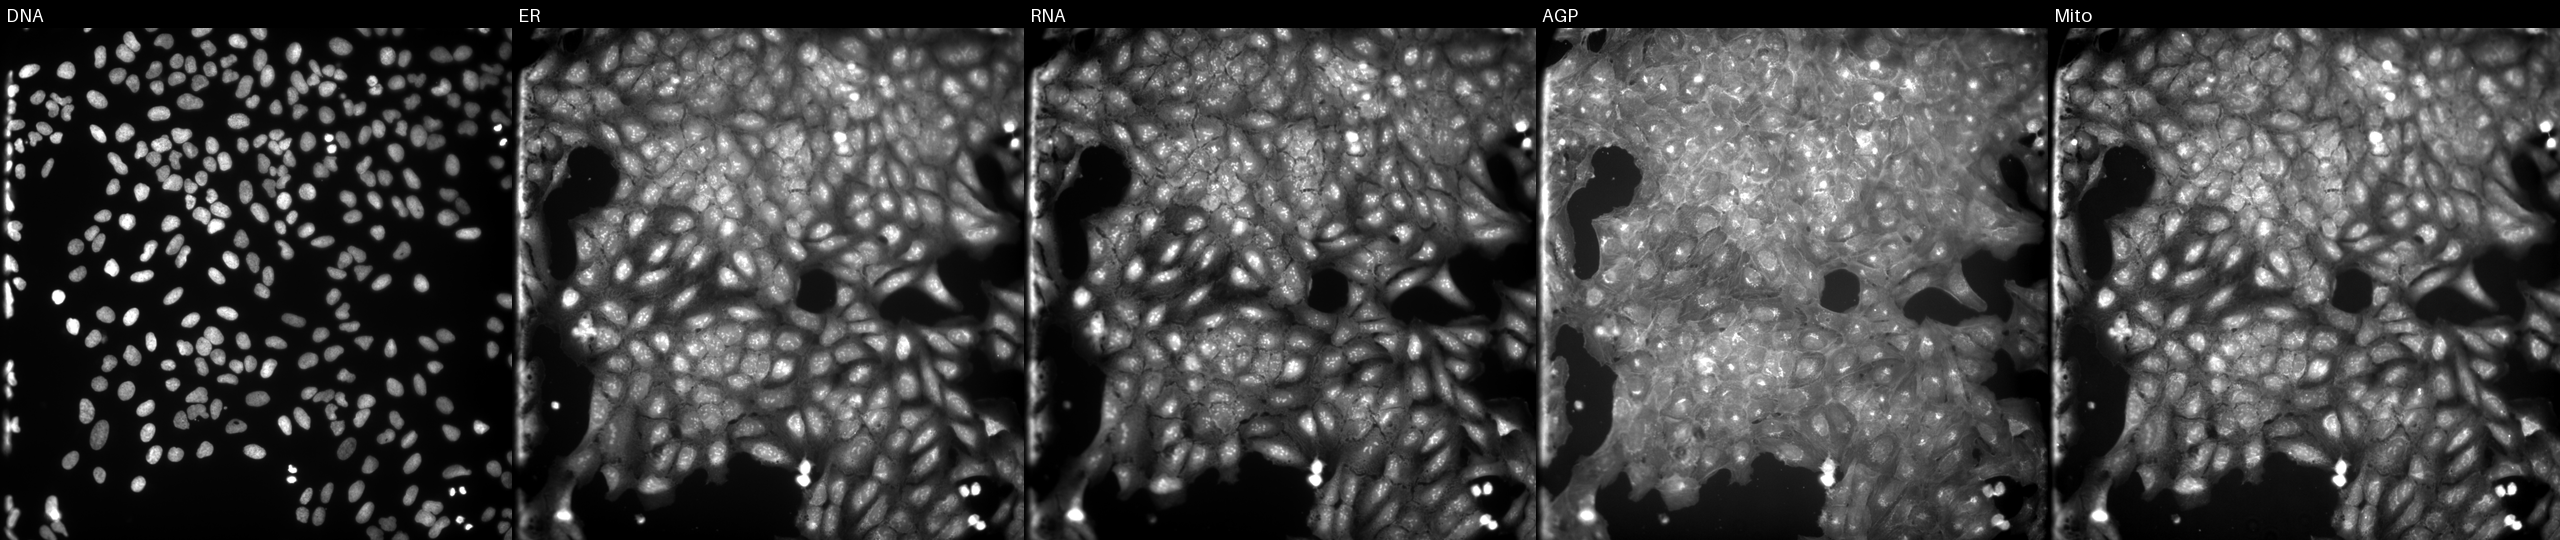
This image strip shows the five Cell Painting channels for a single field of U2OS cells perturbed with a small-molecule compound (InChIKey JFIYRVDCLVDJCP-UHFFFAOYSA-N). From left to right: DNA, ER, RNA, AGP, and Mito.